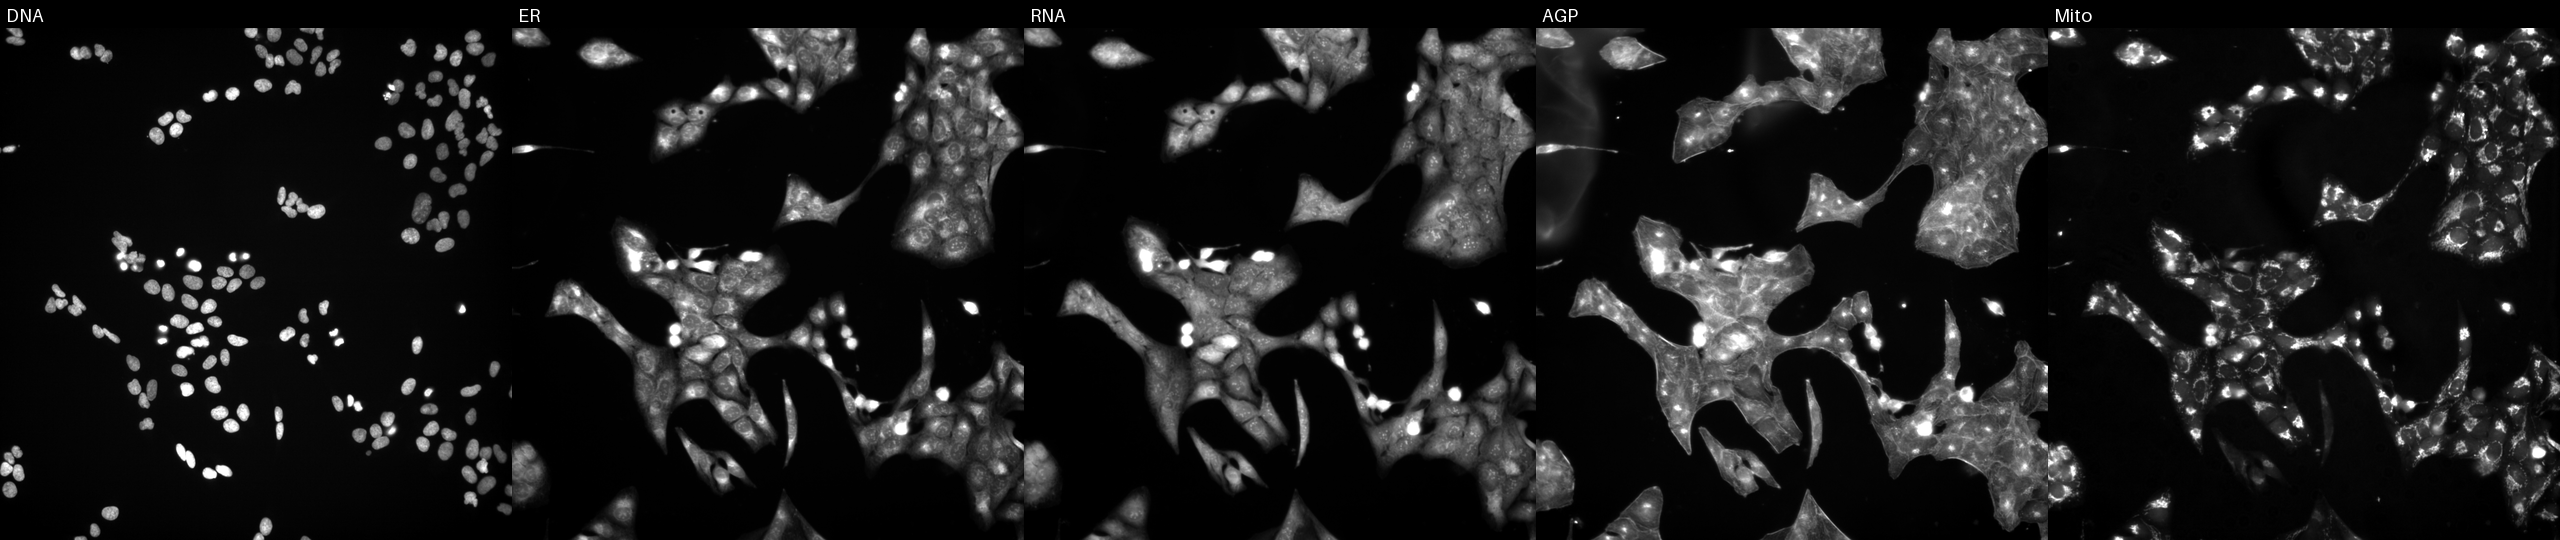
This image strip shows the five Cell Painting channels for a single field of U2OS cells perturbed with a small-molecule compound. From left to right: DNA, ER, RNA, AGP, and Mito. Source 3, plate JCPQC053, well N02.